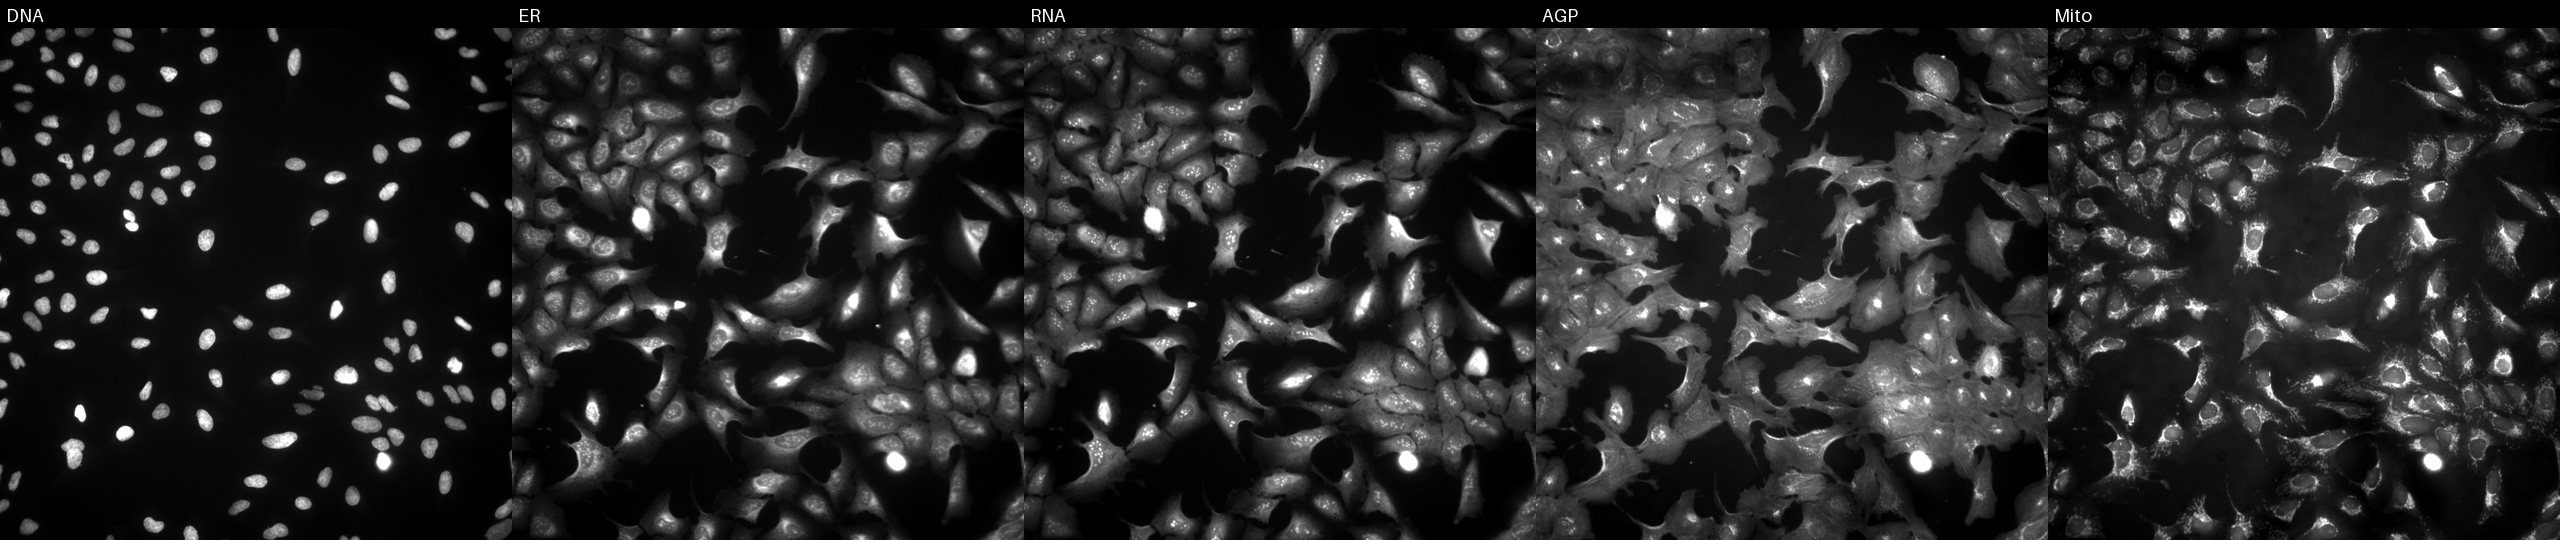
This image strip shows the five Cell Painting channels for a single field of U2OS cells transduced with an ORF construct for CPA1 (JUMP id JCP2022_905633). Channels (left→right): DNA, ER, RNA, AGP, and Mito.